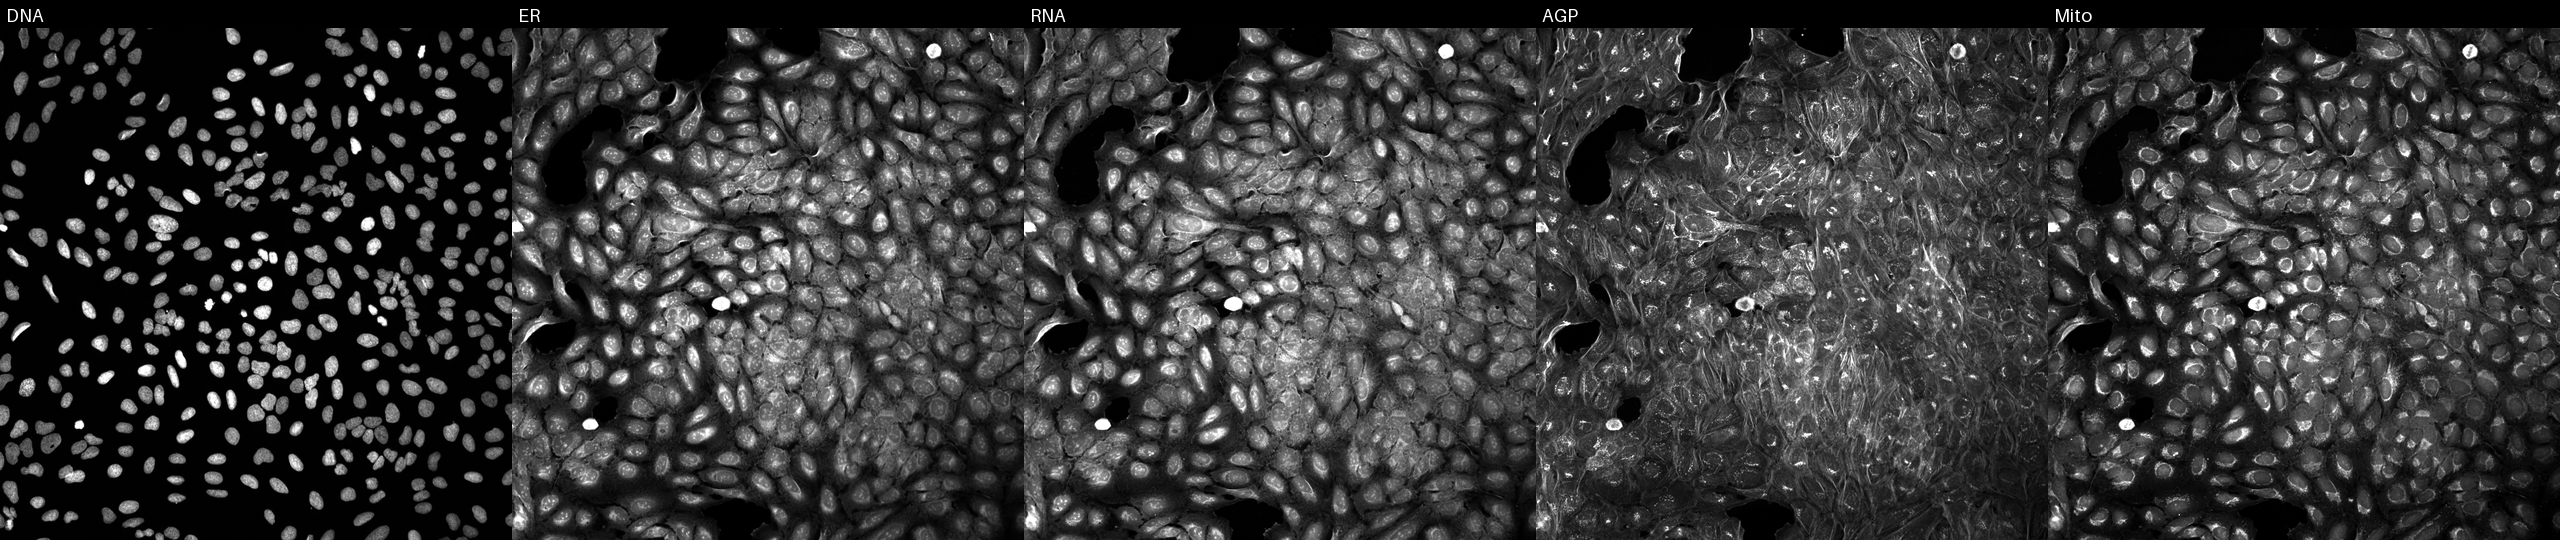
Channels (left→right): Hoechst 33342, concanavalin A, SYTO 14, phalloidin and WGA, MitoTracker. U2OS osteosarcoma cells treated with a small-molecule compound. Cell Painting assay, JUMP-CP dataset.